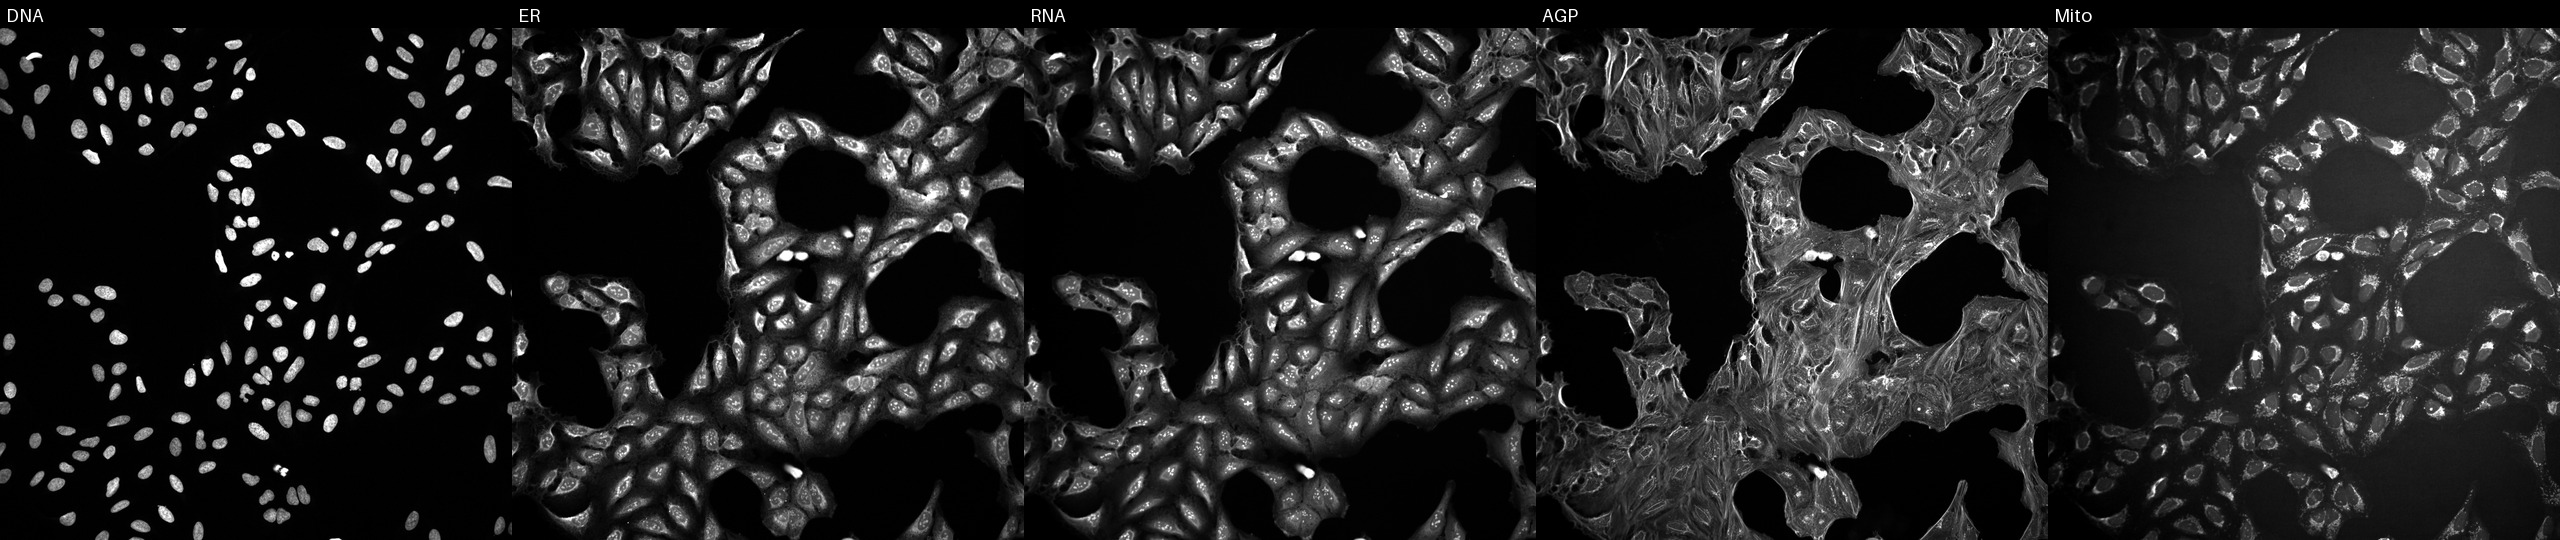
Five-channel Cell Painting image of U2OS cells treated with a small-molecule compound (InChIKey YMDXSGBNCBQYGC-UHFFFAOYSA-N). Channels (left→right): DNA, ER, RNA, AGP, and Mito. Source 10, plate Dest210727-153003, well C24.